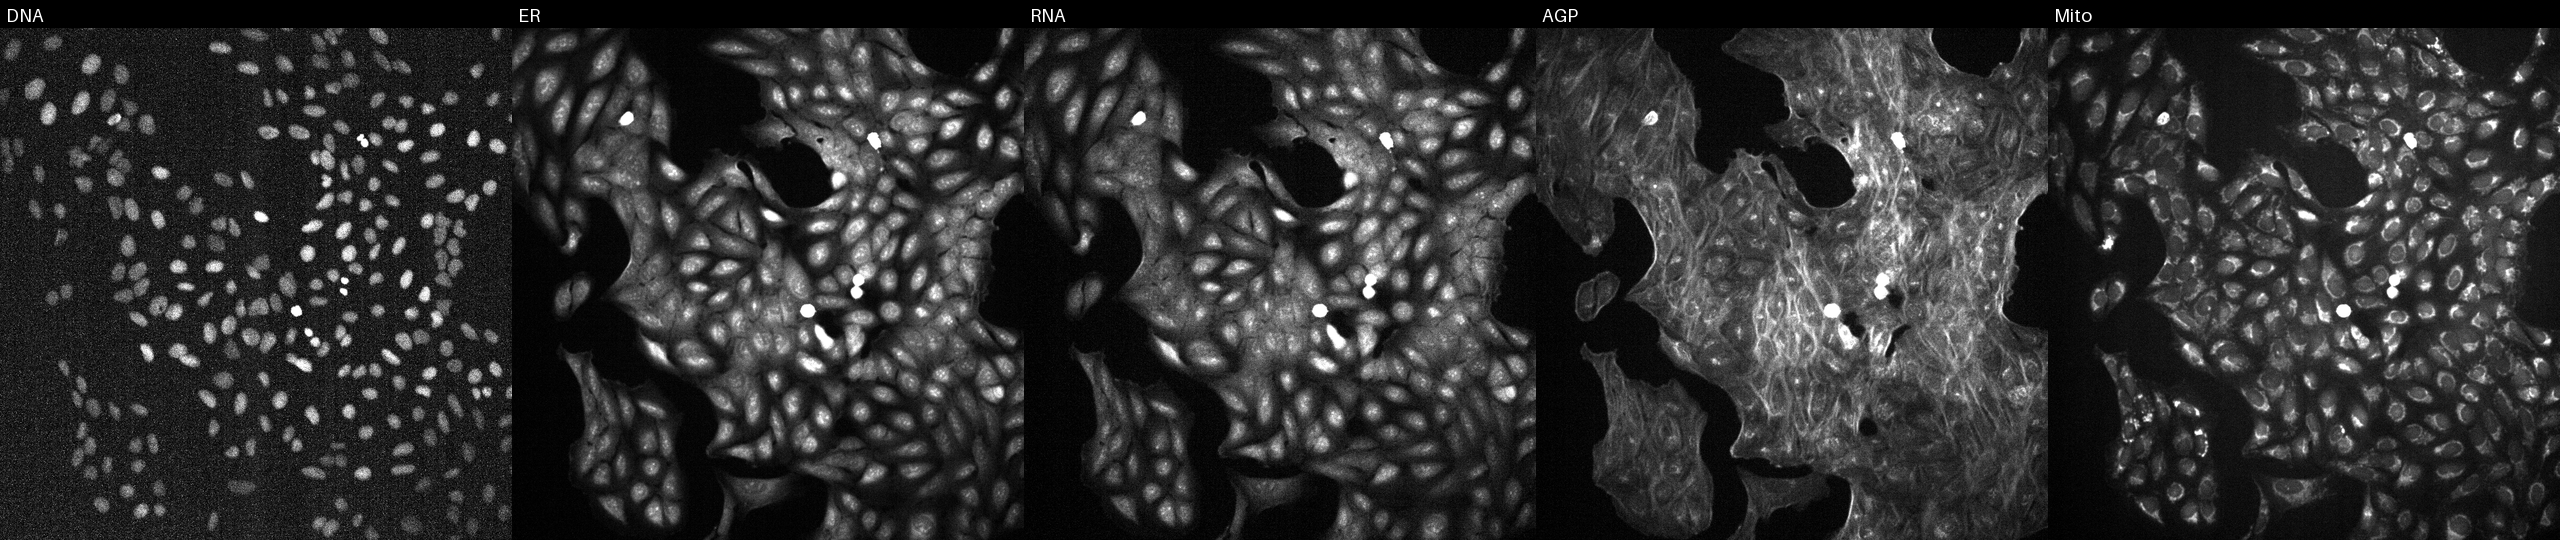
JUMP Cell Painting — TARGET2 plate. U2OS cells exposed to a small-molecule compound (JUMP id JCP2022_031861). Channels (left→right): DNA, ER, RNA, AGP, and Mito.